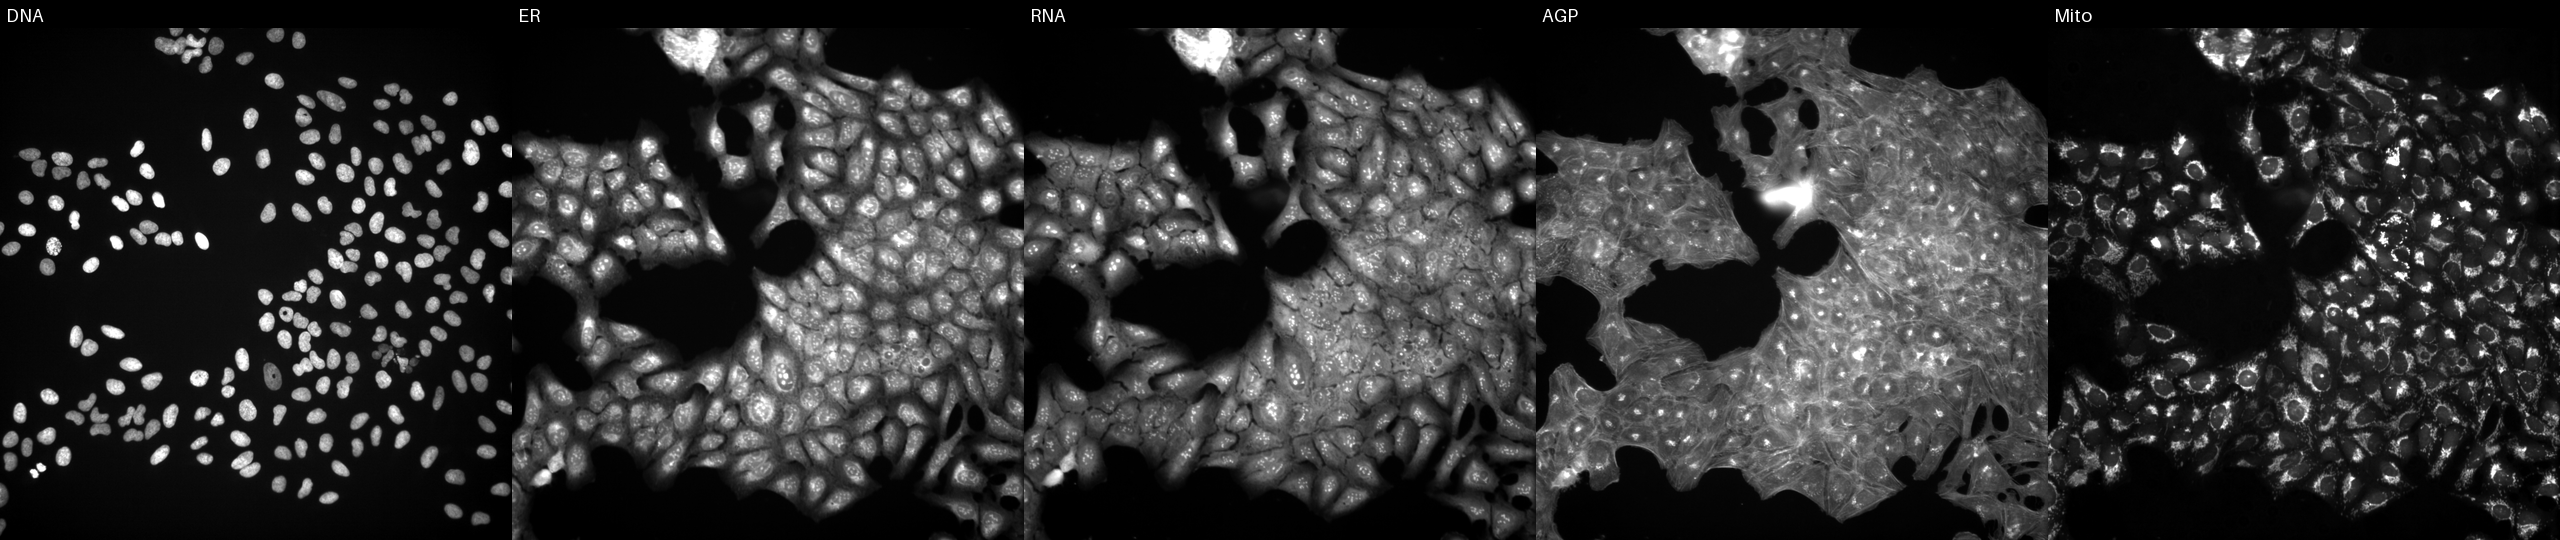
Panels show, left to right, Hoechst 33342, concanavalin A, SYTO 14, phalloidin and WGA, MitoTracker. U2OS osteosarcoma cells perturbed with a small-molecule compound (InChIKey CKTSBUTUHBMZGZ-UHFFFAOYSA-N). Cell Painting assay, JUMP-CP dataset. Source 3, plate JCPQC051, well I13.